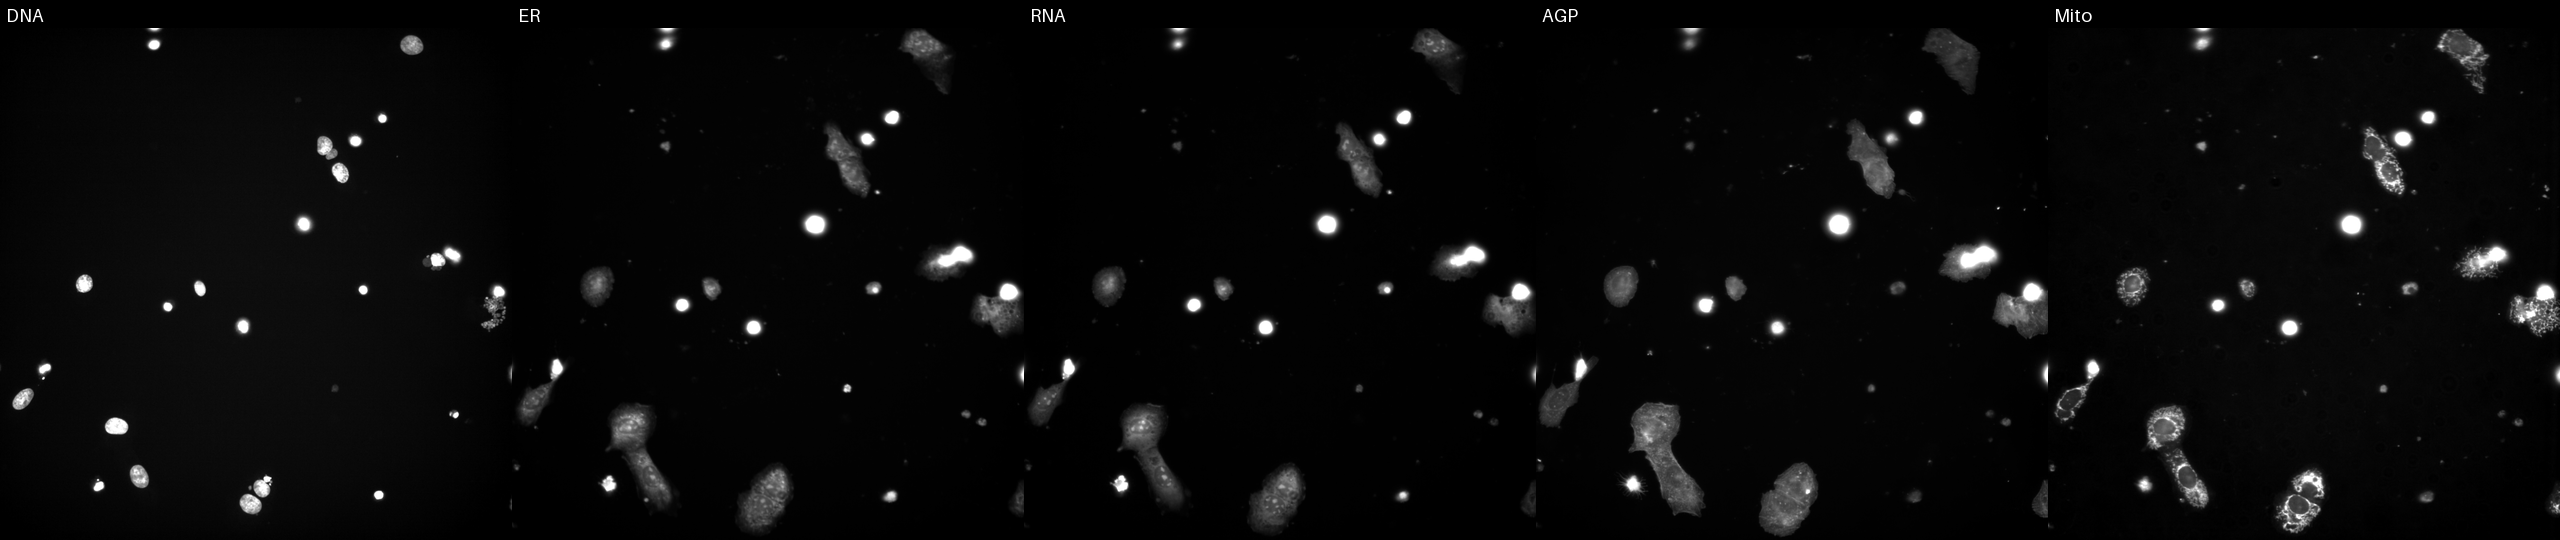
U2OS cells, Cell Painting assay, perturbed with a small-molecule compound (InChIKey MTJHLONVHHPNSI-UHFFFAOYSA-N) (JUMP id JCP2022_056401). Panels show, left to right, DNA, ER, RNA, AGP, and Mito. Each panel is percentile-stretched 16-bit fluorescence.